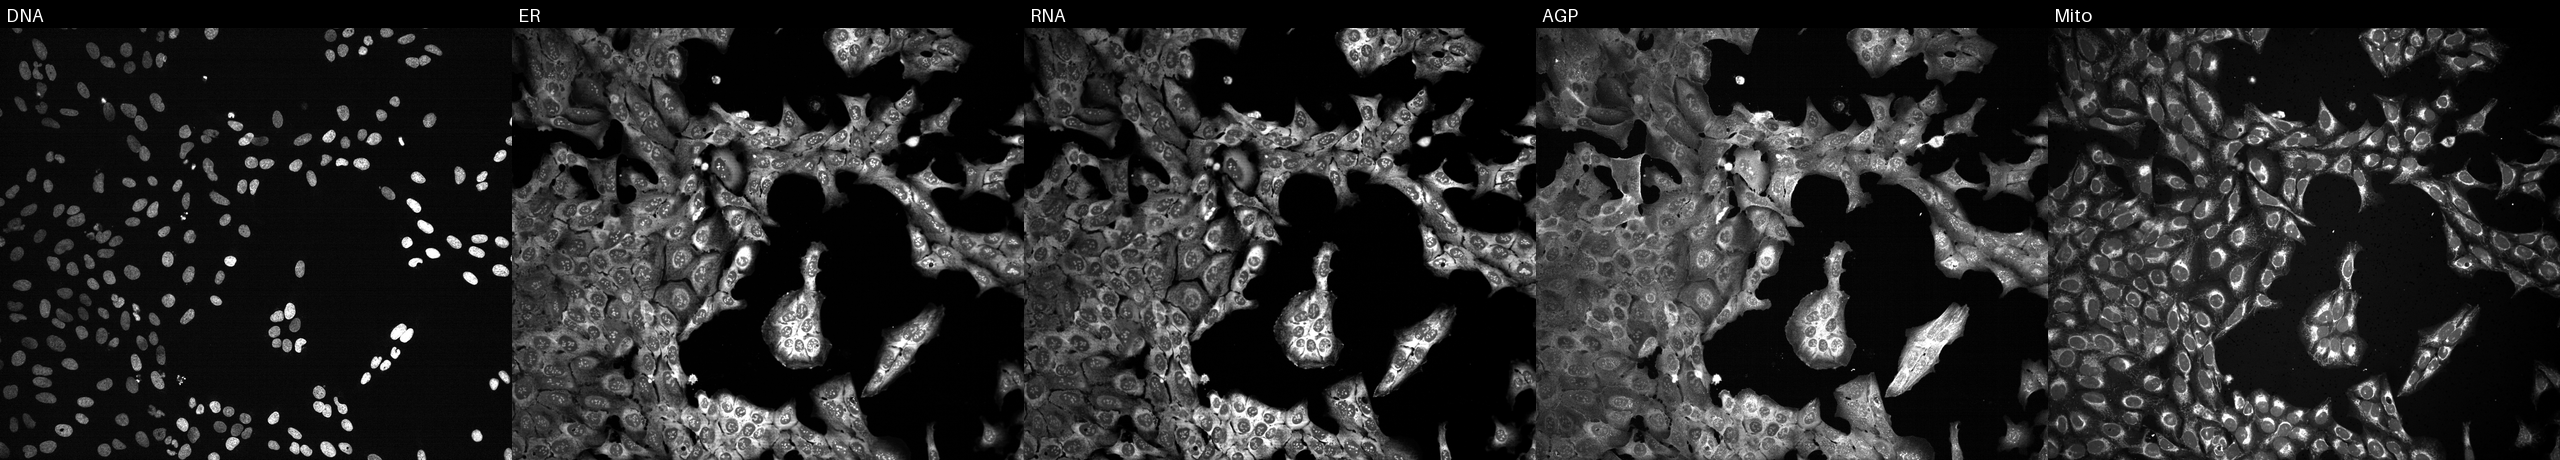
Five-channel Cell Painting image of U2OS cells following CRISPR knockout of EEF2. From left to right: DNA (nuclei); ER (endoplasmic reticulum); RNA (nucleoli and cytoplasmic RNA); AGP (actin cytoskeleton, Golgi, and plasma membrane); Mito (mitochondria). Source 13, plate CP-CC9-R4-03, well C07.